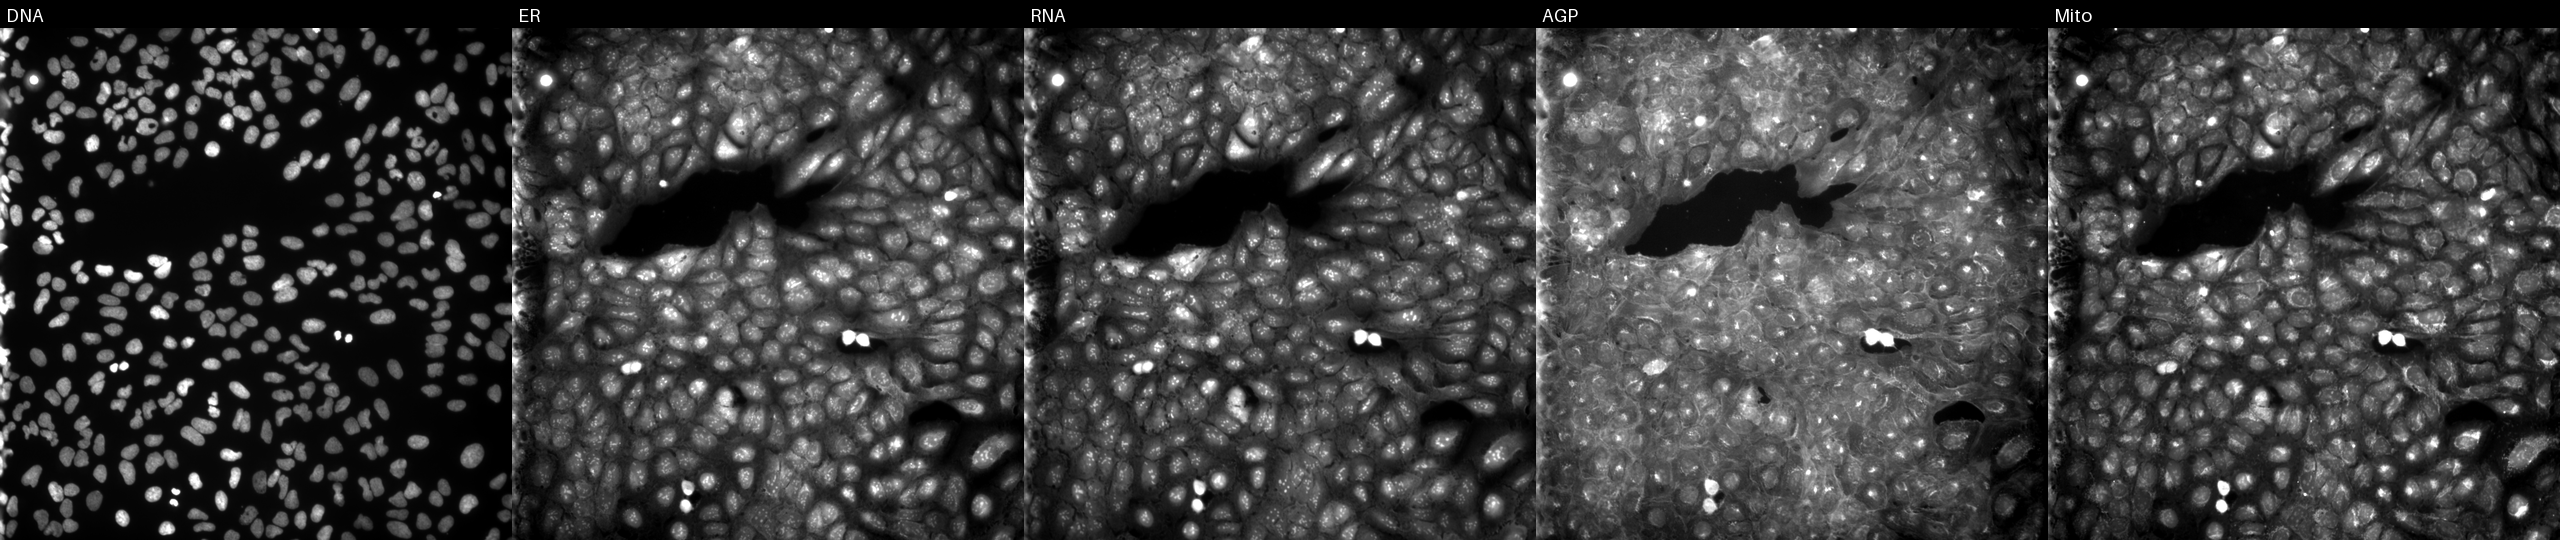
From left to right: DNA (nuclei); ER (endoplasmic reticulum); RNA (nucleoli and cytoplasmic RNA); AGP (actin cytoskeleton, Golgi, and plasma membrane); Mito (mitochondria). U2OS osteosarcoma cells perturbed with a small-molecule compound [SMILES: COC(=O)c1ccc(C(=O)OC)c(NC(=O)c2c(-c3ccccc3)noc2C)c1]. Cell Painting assay, JUMP-CP dataset.